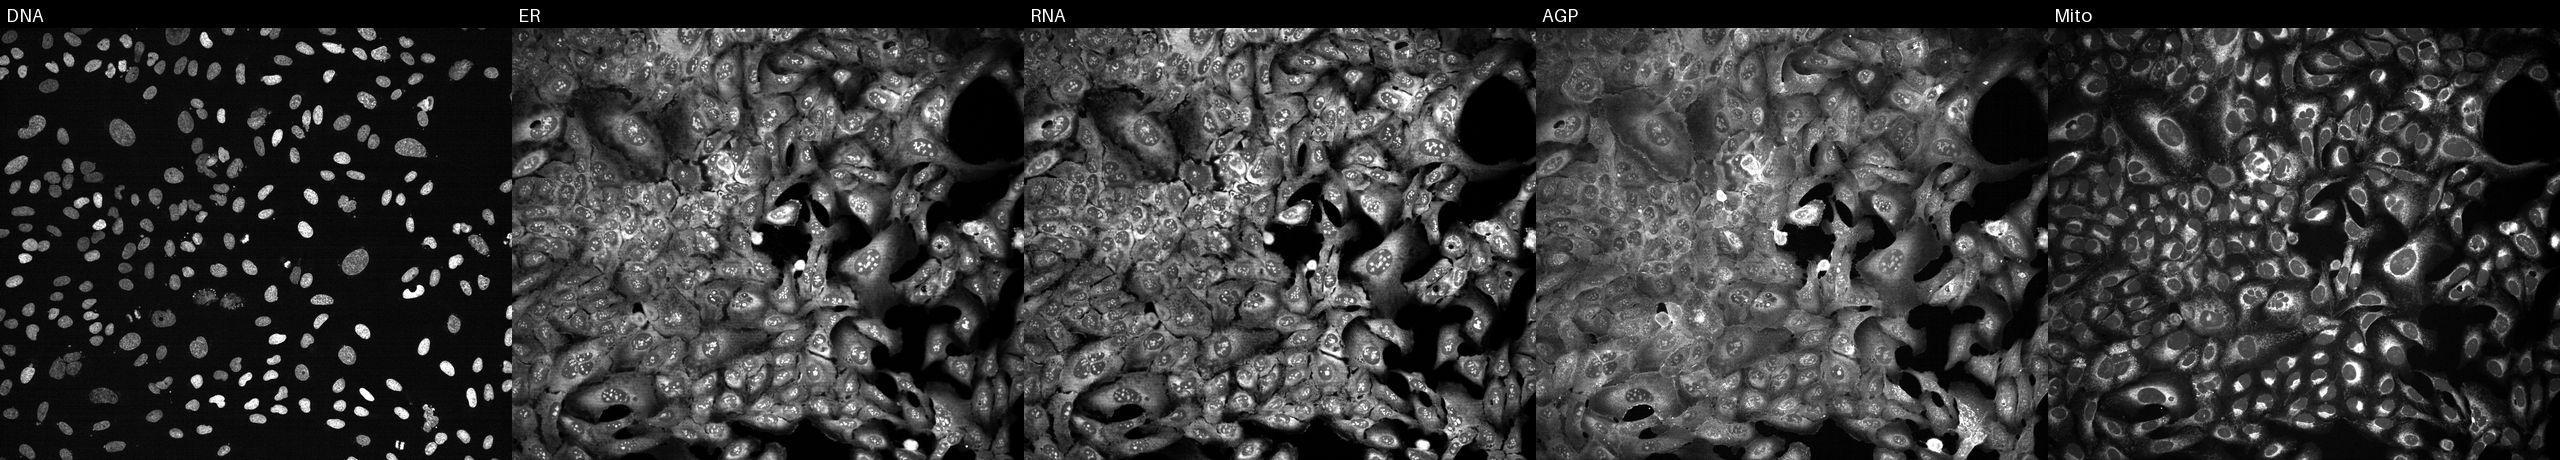
Five-channel Cell Painting image of U2OS cells following CRISPR knockout of BTD (JUMP id JCP2022_800943). The five panels, left to right, show Hoechst 33342, concanavalin A, SYTO 14, phalloidin and WGA, MitoTracker.